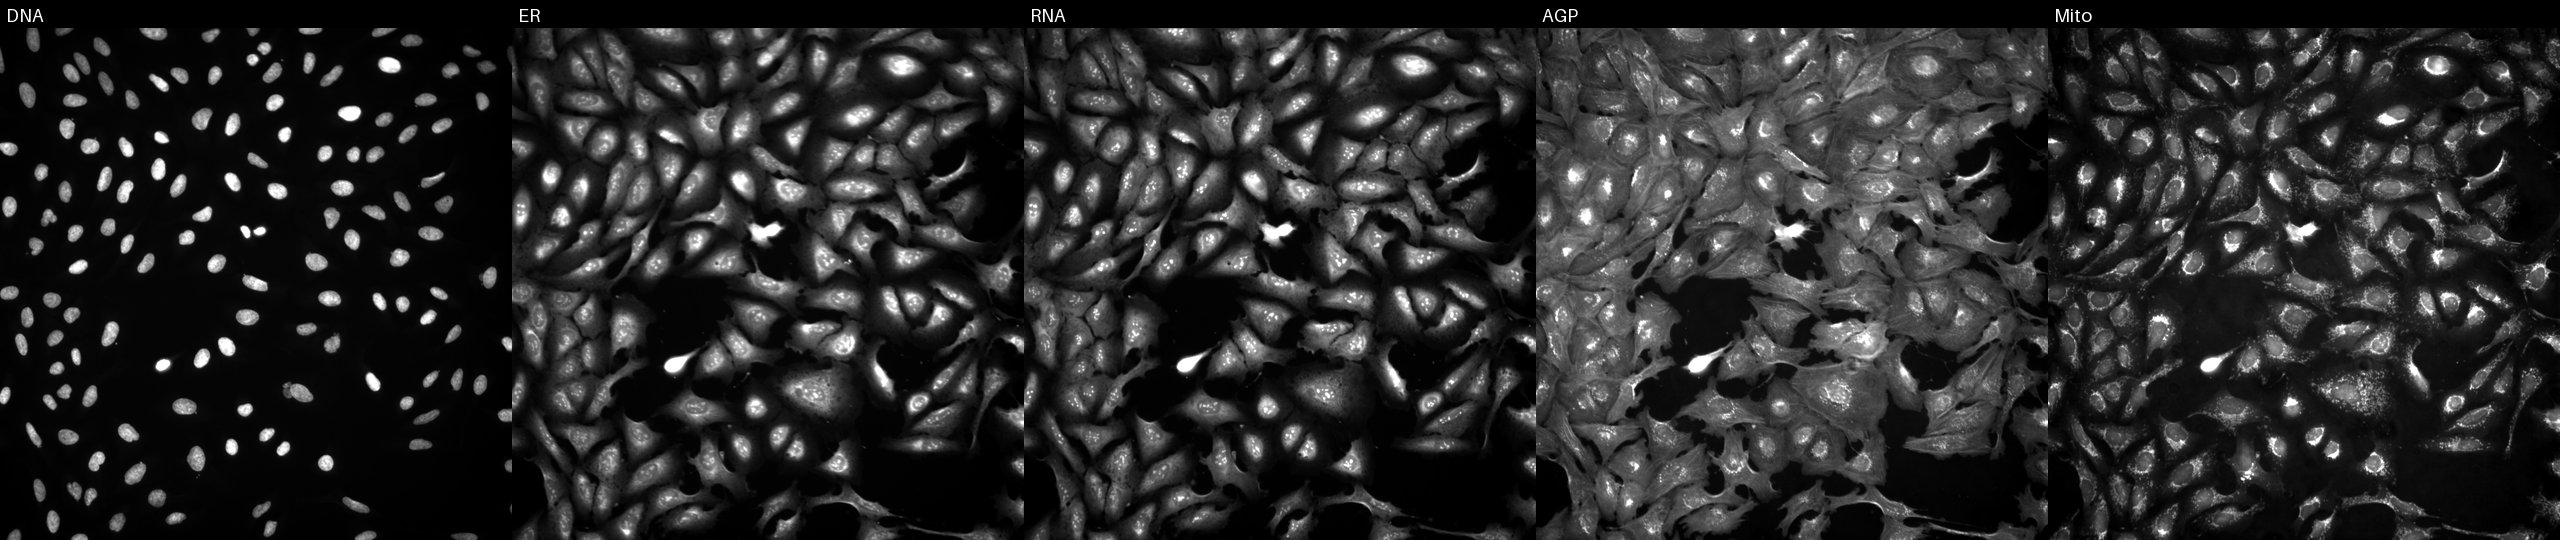
High-content fluorescence microscopy (Cell Painting). Cell line: U2OS. Perturbation: overexpressing CILK1 via ORF transduction (JUMP id JCP2022_910848). From left to right: DNA, ER, RNA, AGP, and Mito. Source 4, plate BR00123945, well B10.